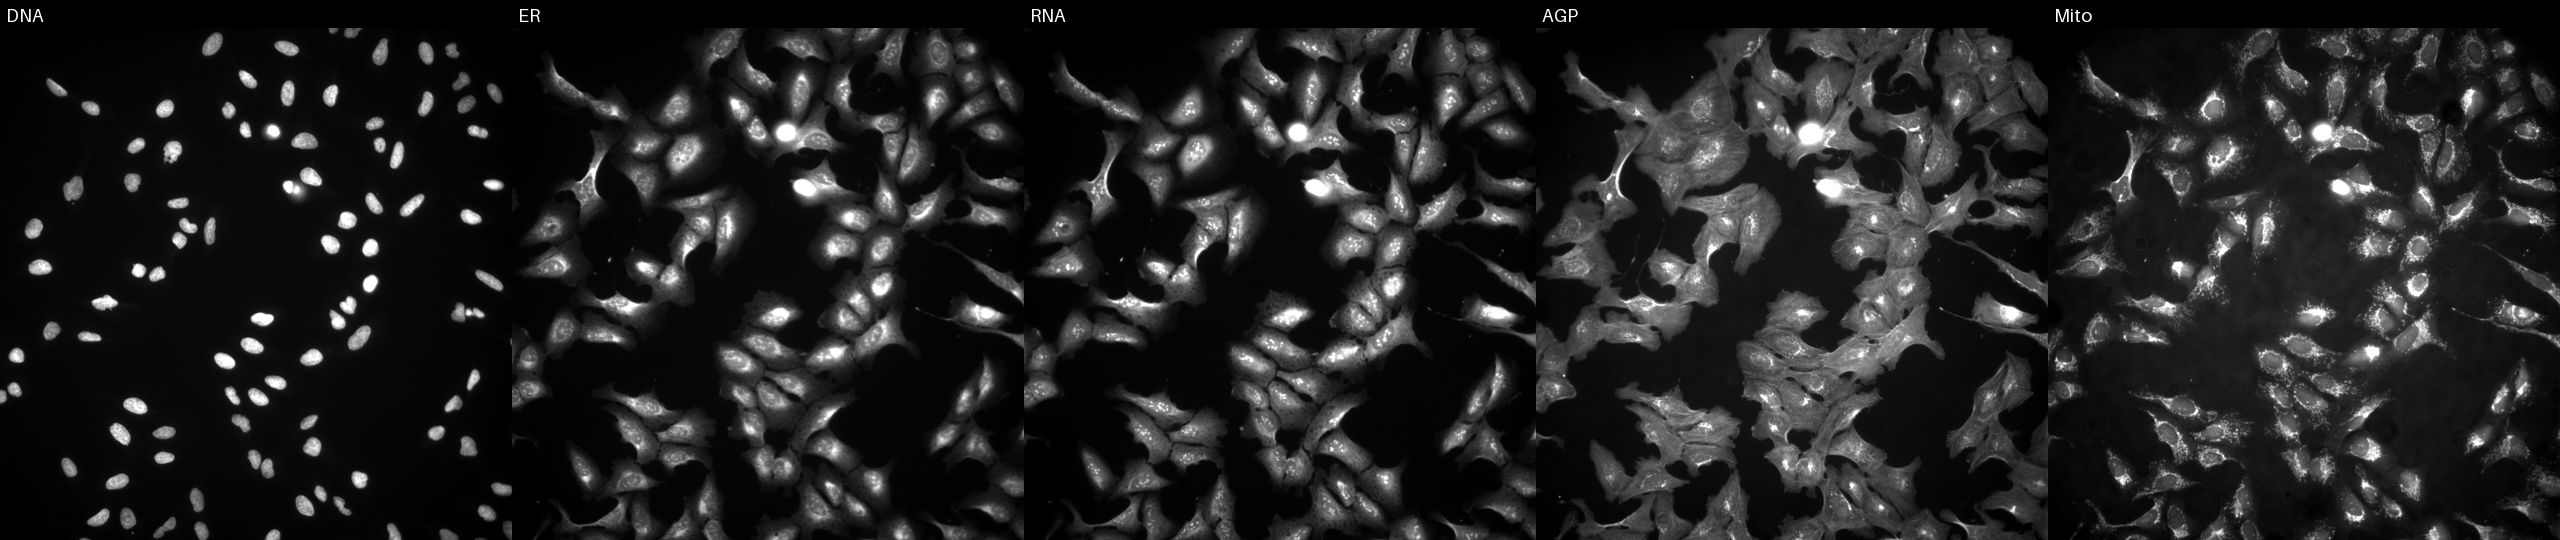
Five-channel Cell Painting image of U2OS cells overexpressing DPY30 via ORF transduction. Channels (left→right): DNA (nuclei); ER (endoplasmic reticulum); RNA (nucleoli and cytoplasmic RNA); AGP (actin cytoskeleton, Golgi, and plasma membrane); Mito (mitochondria). Source 4, plate BR00123509, well N18.